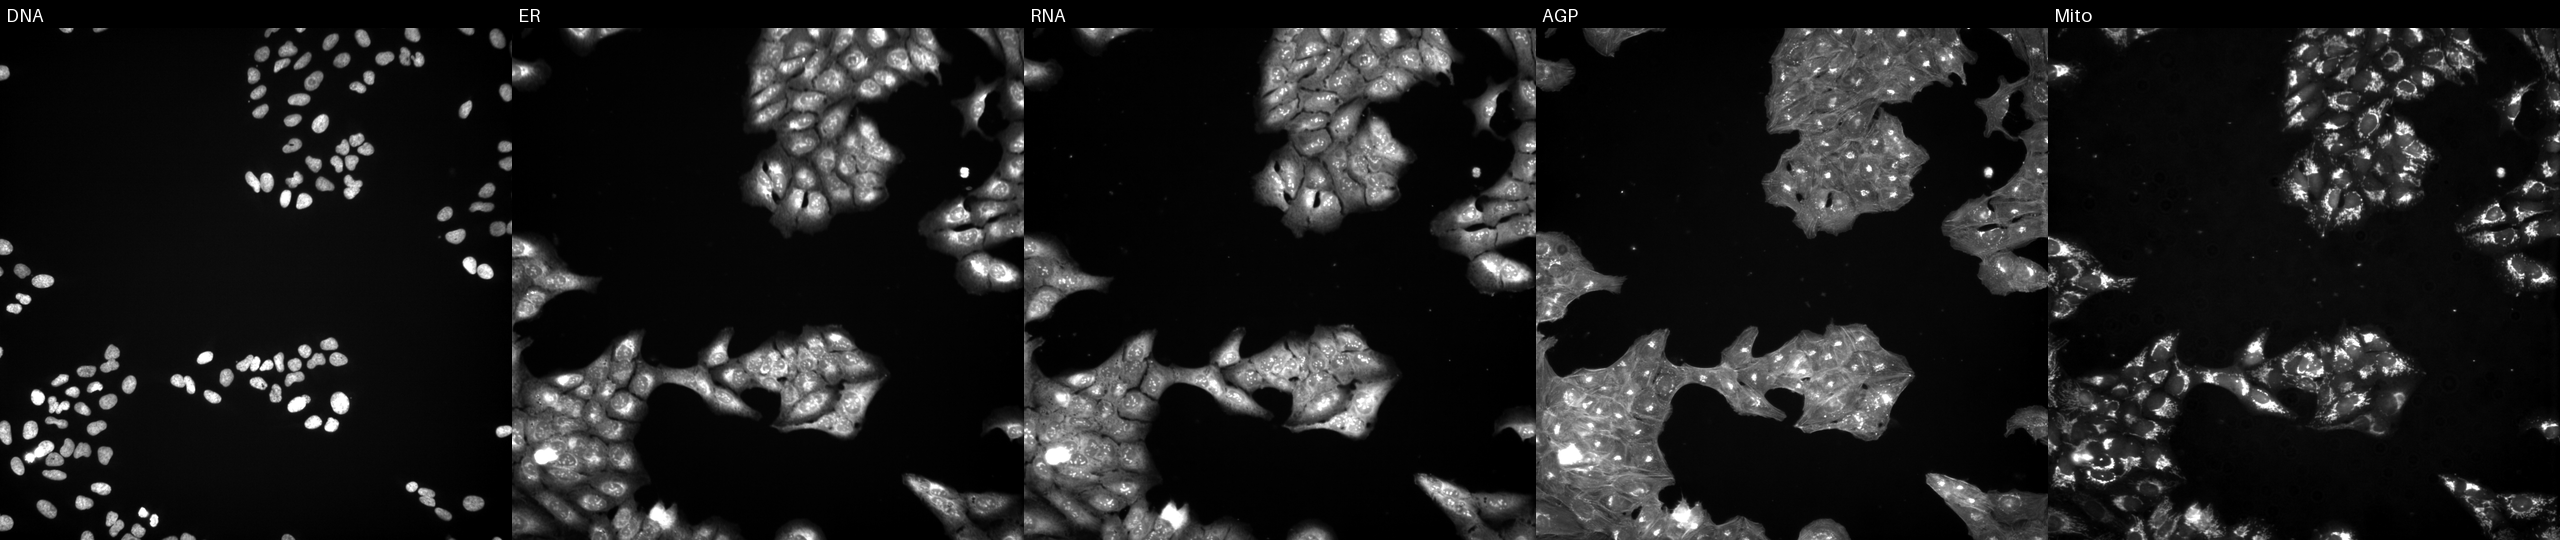
High-content fluorescence microscopy (Cell Painting). Cell line: U2OS. Perturbation: exposed to a small-molecule compound (JUMP id JCP2022_066579). Channels (left→right): Hoechst 33342, concanavalin A, SYTO 14, phalloidin and WGA, MitoTracker.